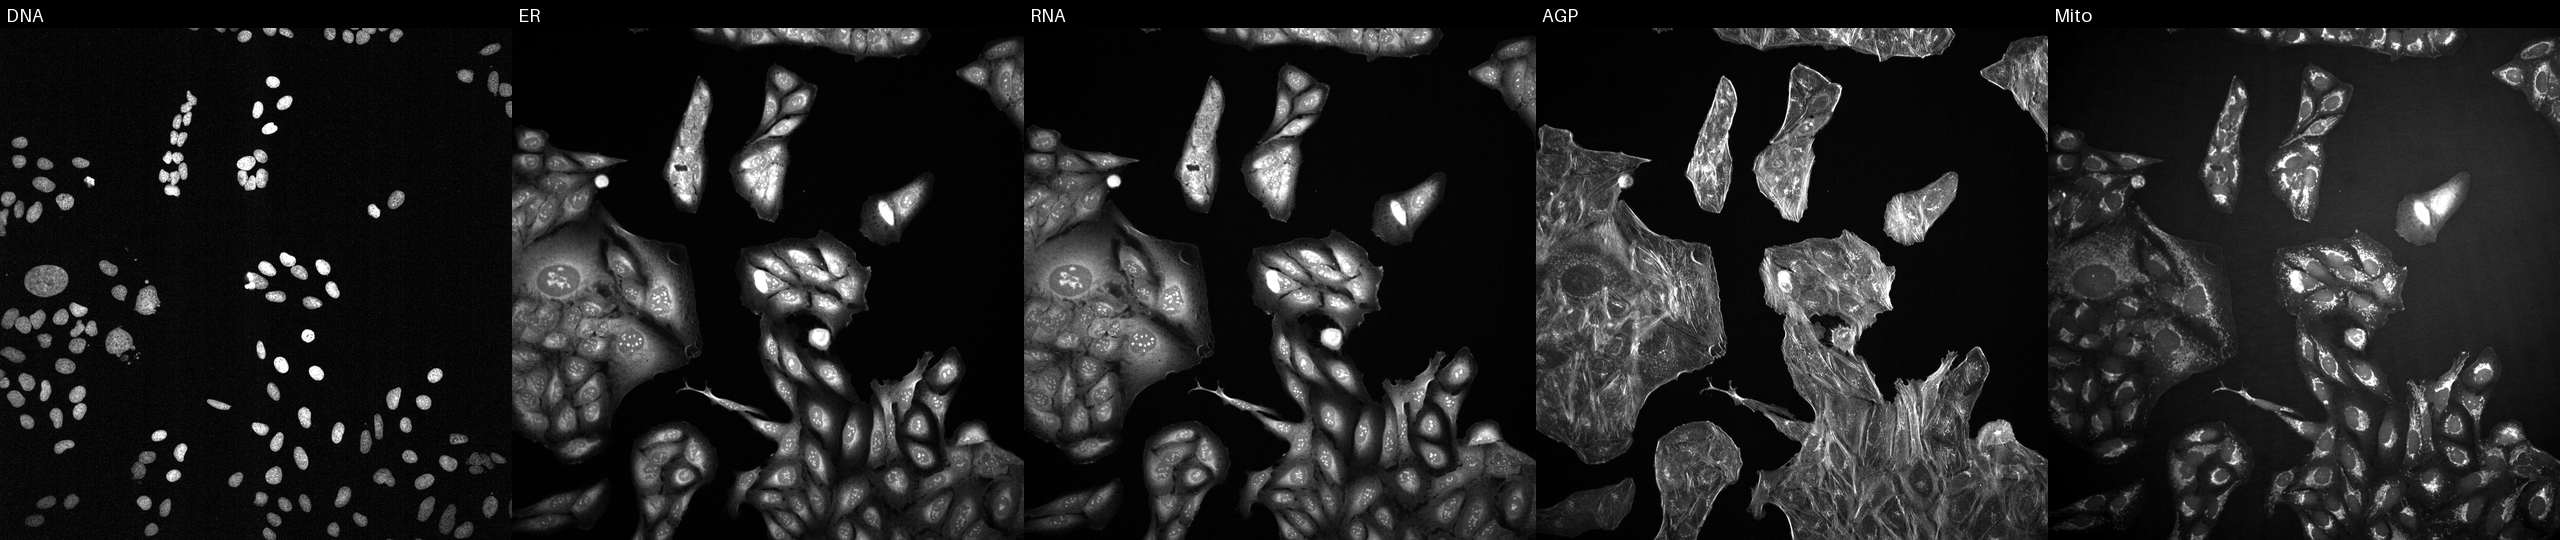
JUMP Cell Painting — TARGET2 plate. U2OS cells treated with a small-molecule compound (InChIKey SHZKQBHERIJWAO-UHFFFAOYSA-N) [SMILES: O=C(O)C=Cc1ccc(Cn2ccnc2)cc1] (JUMP id JCP2022_083372). Channels (left→right): DNA, ER, RNA, AGP, and Mito.